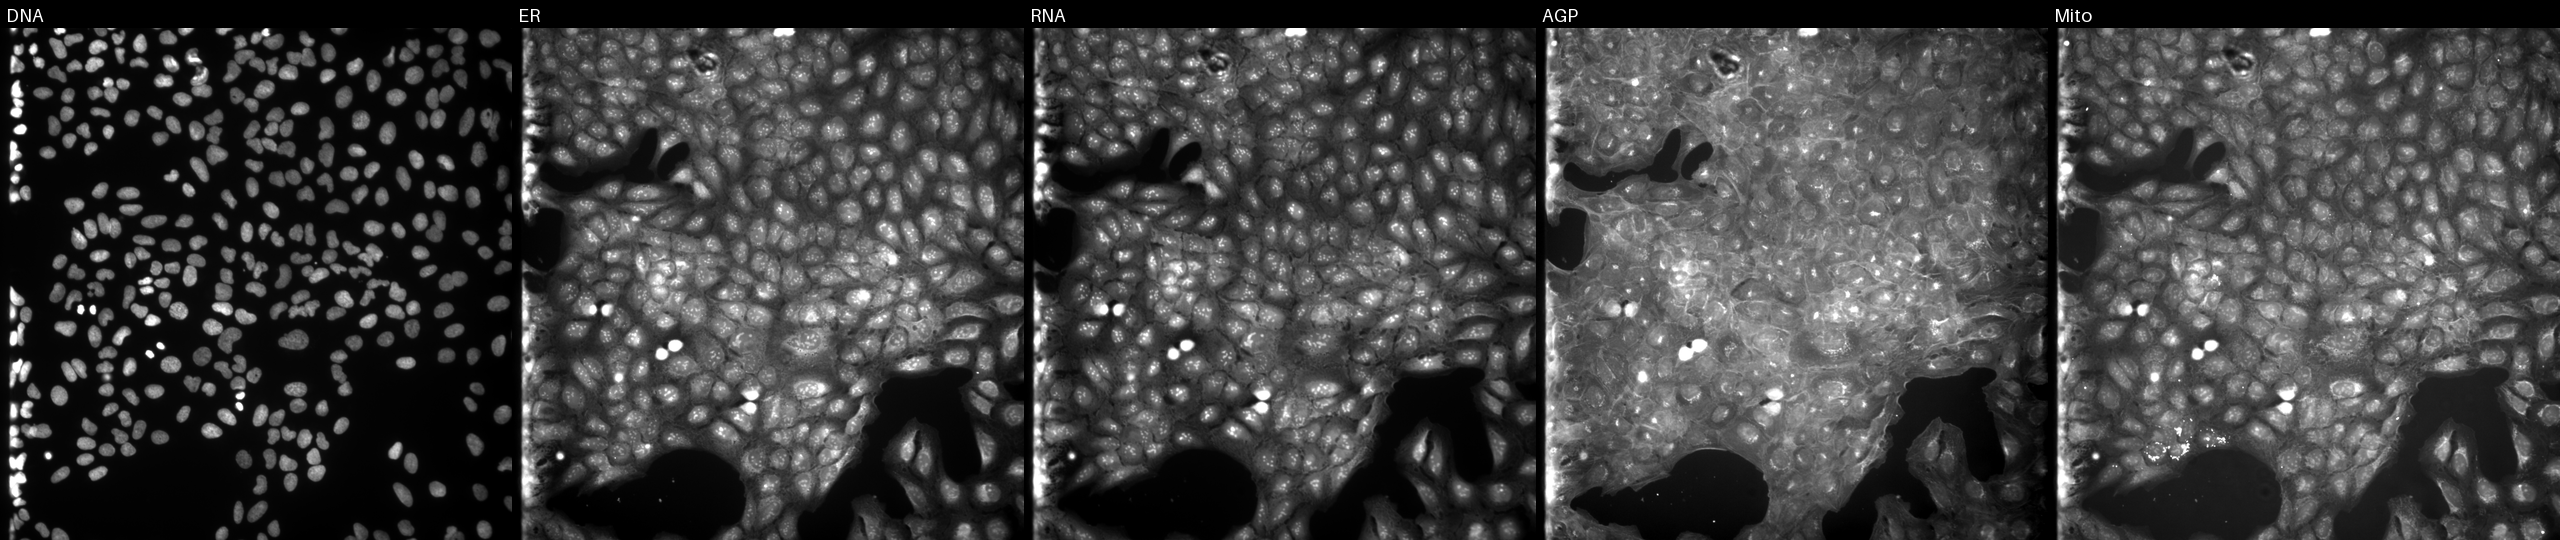
JUMP Cell Painting — COMPOUND plate. U2OS cells treated with a small-molecule compound (InChIKey FUZMULJCDAKXRP-UHFFFAOYSA-N). The five panels, left to right, show DNA, ER, RNA, AGP, and Mito. Source 9, plate GR00003381, well B17.